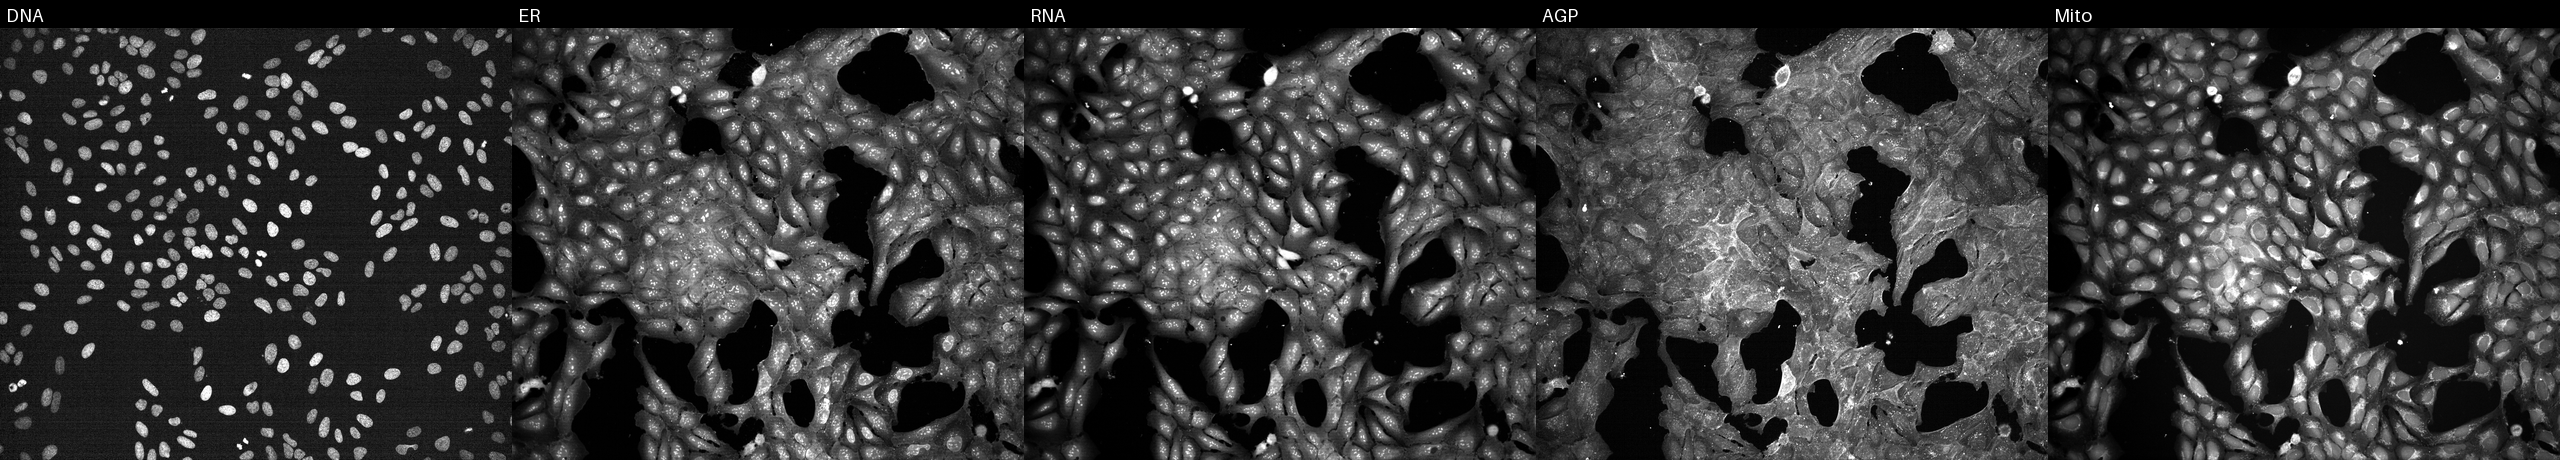
This image strip shows the five Cell Painting channels for a single field of U2OS cells treated with DMSO vehicle only (negative control) (JUMP id JCP2022_033924). From left to right: DNA, ER, RNA, AGP, and Mito. Source 7, plate CP1-SC1-25, well H17.